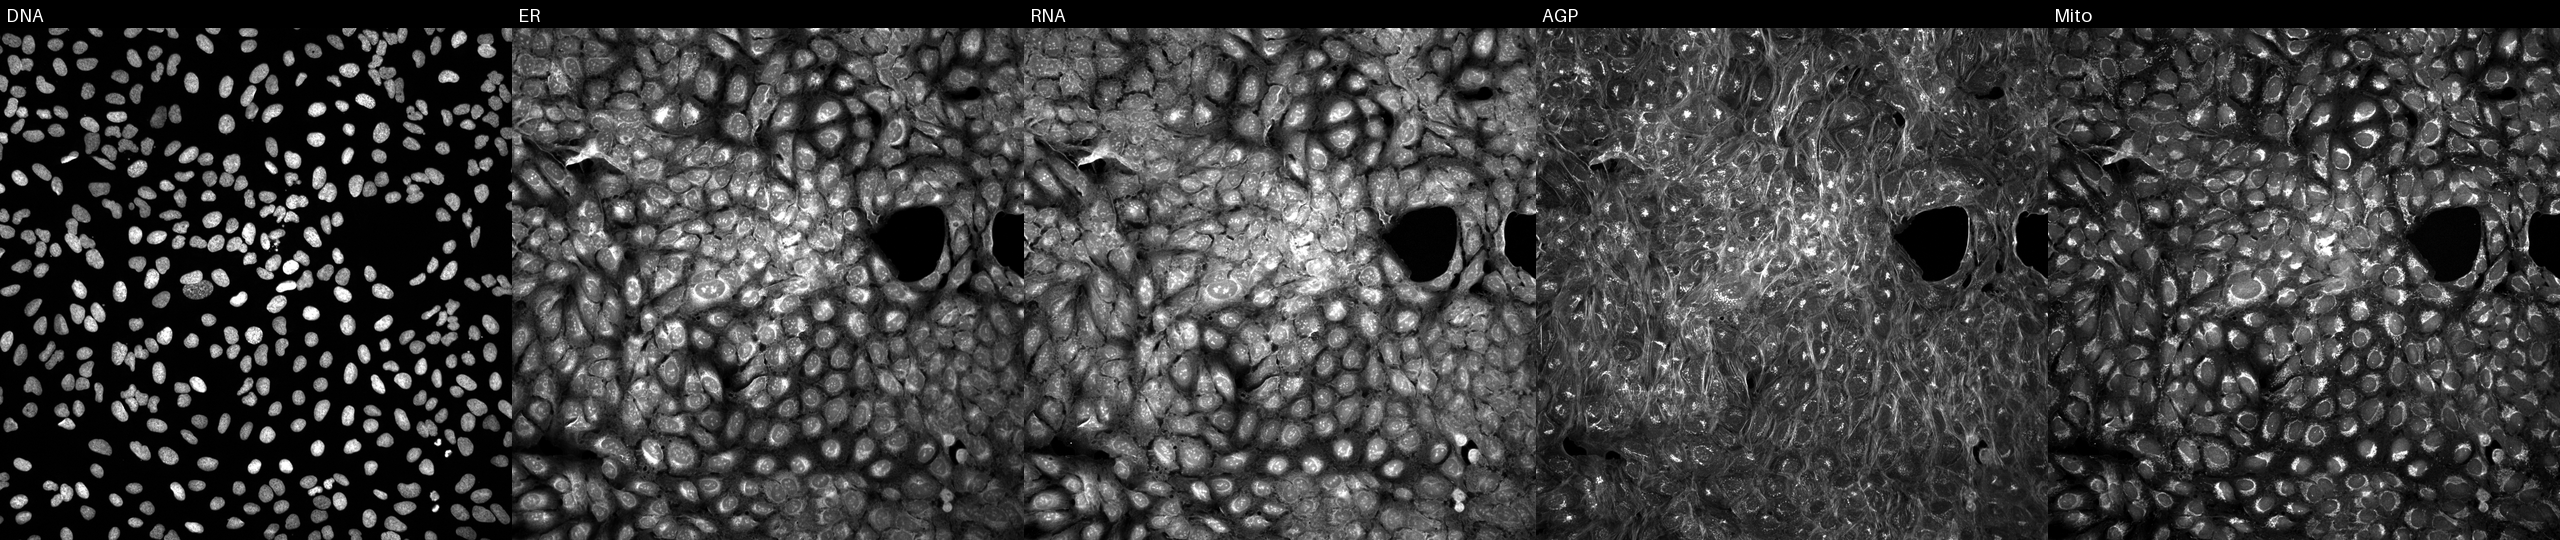
High-content fluorescence microscopy (Cell Painting). Cell line: U2OS. Perturbation: treated with a small-molecule compound (InChIKey UZDORQWMYRRLQV-UHFFFAOYSA-N). The five panels, left to right, show Hoechst 33342, concanavalin A, SYTO 14, phalloidin and WGA, MitoTracker.